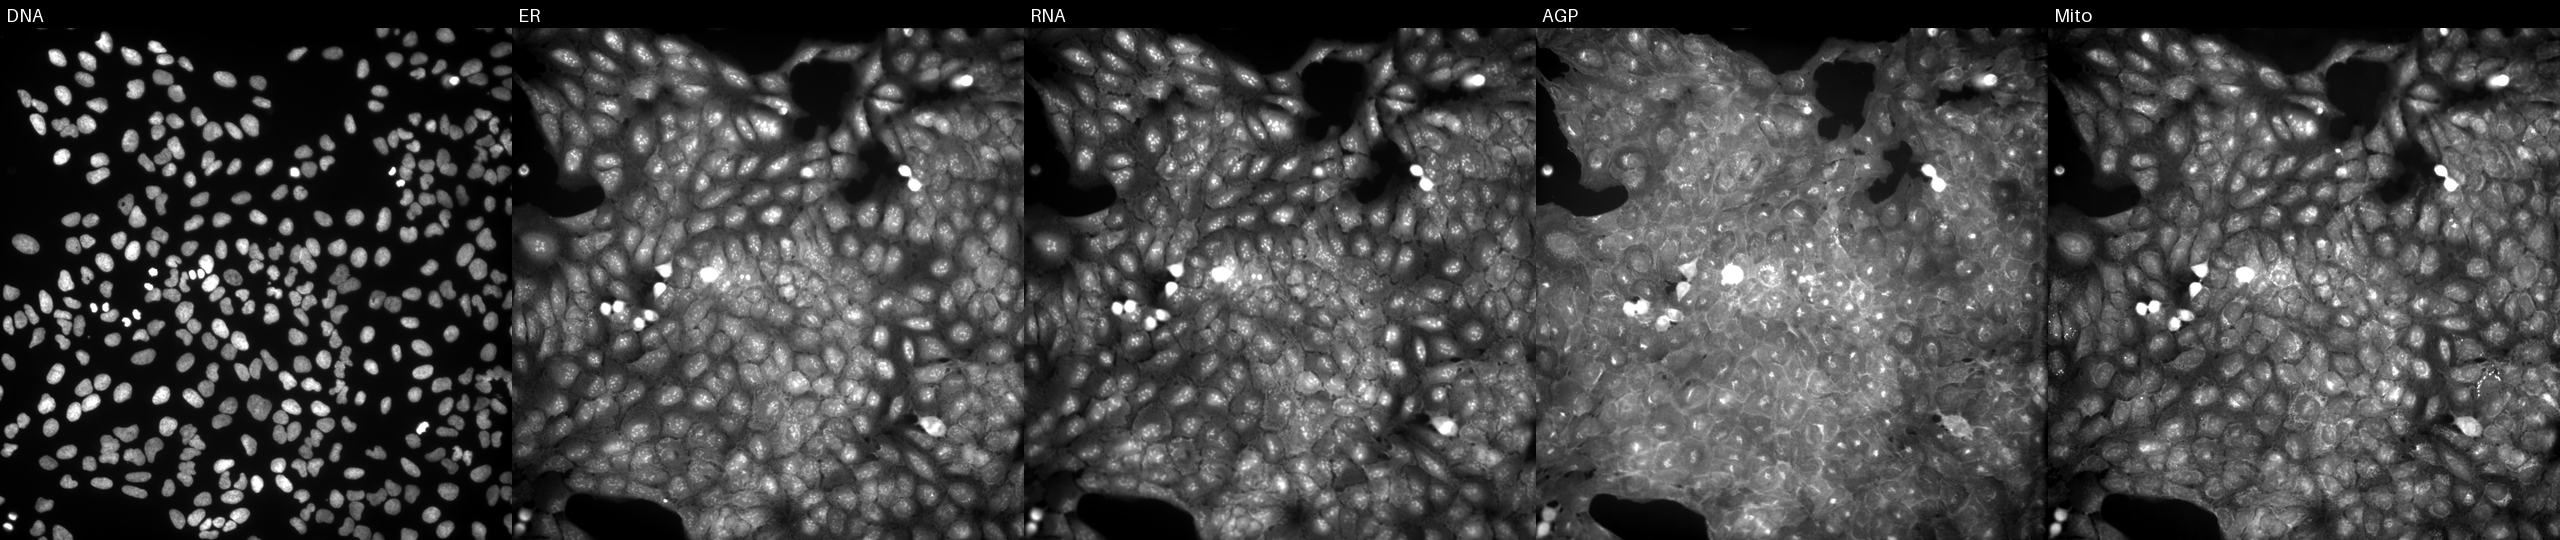
This image strip shows the five Cell Painting channels for a single field of U2OS cells treated with a small-molecule compound (JUMP id JCP2022_007154). Channels (left→right): DNA, ER, RNA, AGP, and Mito.